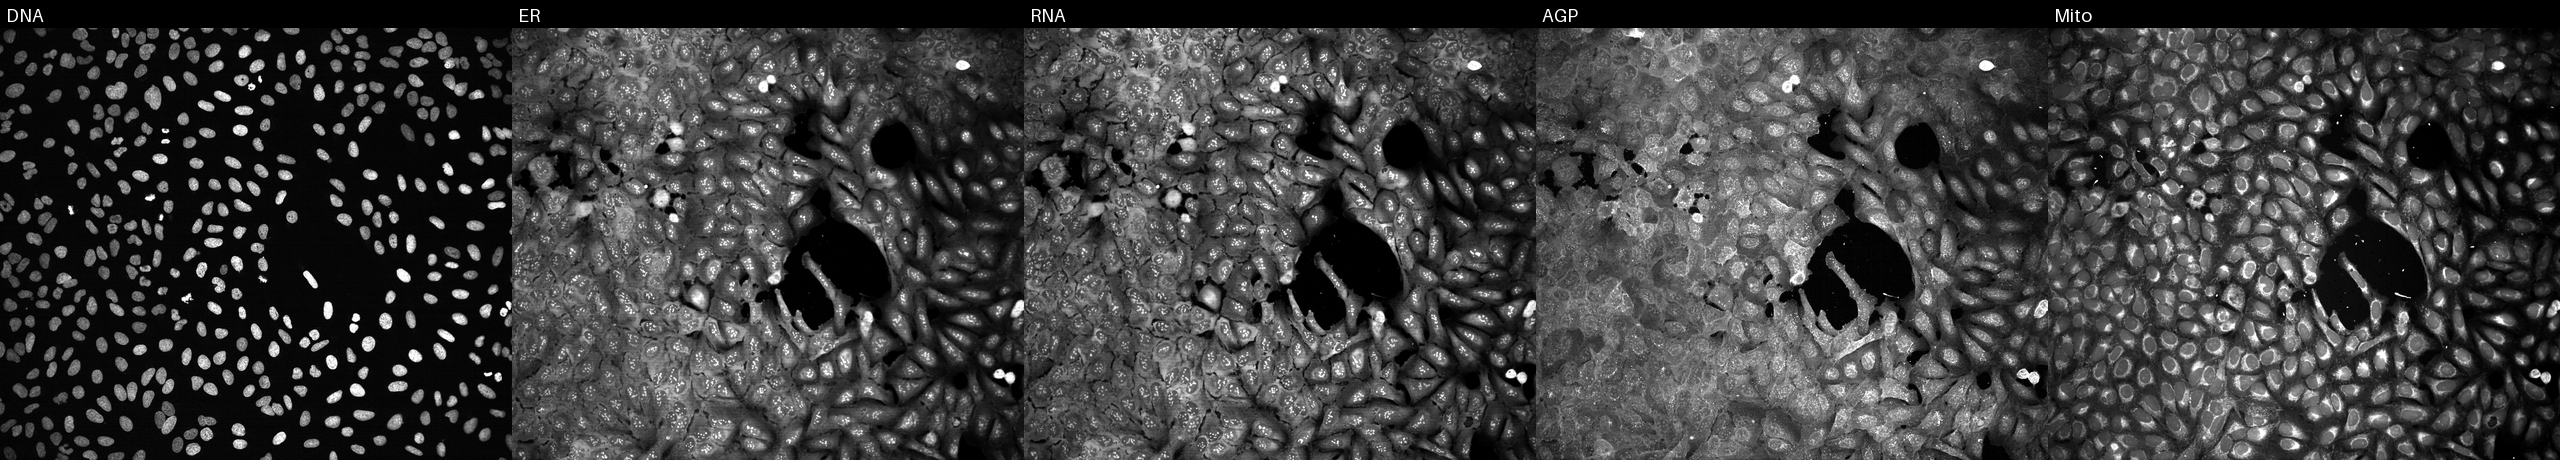
U2OS cells, Cell Painting assay, with a non-targeting CRISPR guide (negative control). Channels (left→right): DNA (nuclei); ER (endoplasmic reticulum); RNA (nucleoli and cytoplasmic RNA); AGP (actin cytoskeleton, Golgi, and plasma membrane); Mito (mitochondria). Each panel is percentile-stretched 16-bit fluorescence. Source 13, plate CP-CC9-R5-01, well M02.